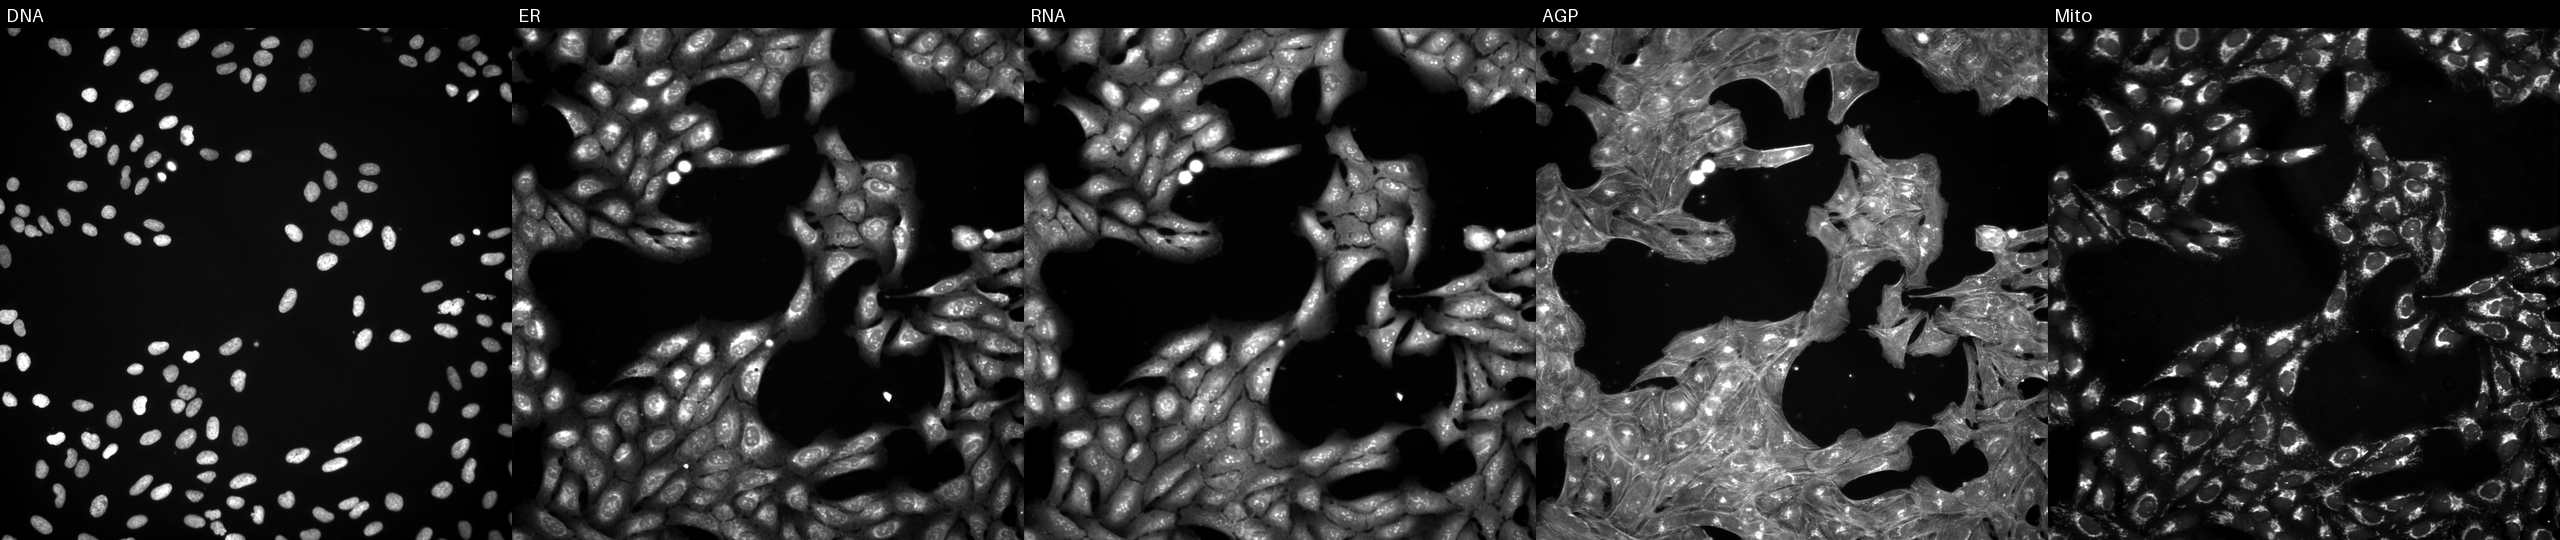
Five-channel Cell Painting image of U2OS cells treated with a small-molecule compound (InChIKey PFHDWRIVDDIFRP-UHFFFAOYSA-N) (JUMP id JCP2022_068238). The five panels, left to right, show DNA (nuclei); ER (endoplasmic reticulum); RNA (nucleoli and cytoplasmic RNA); AGP (actin cytoskeleton, Golgi, and plasma membrane); Mito (mitochondria).